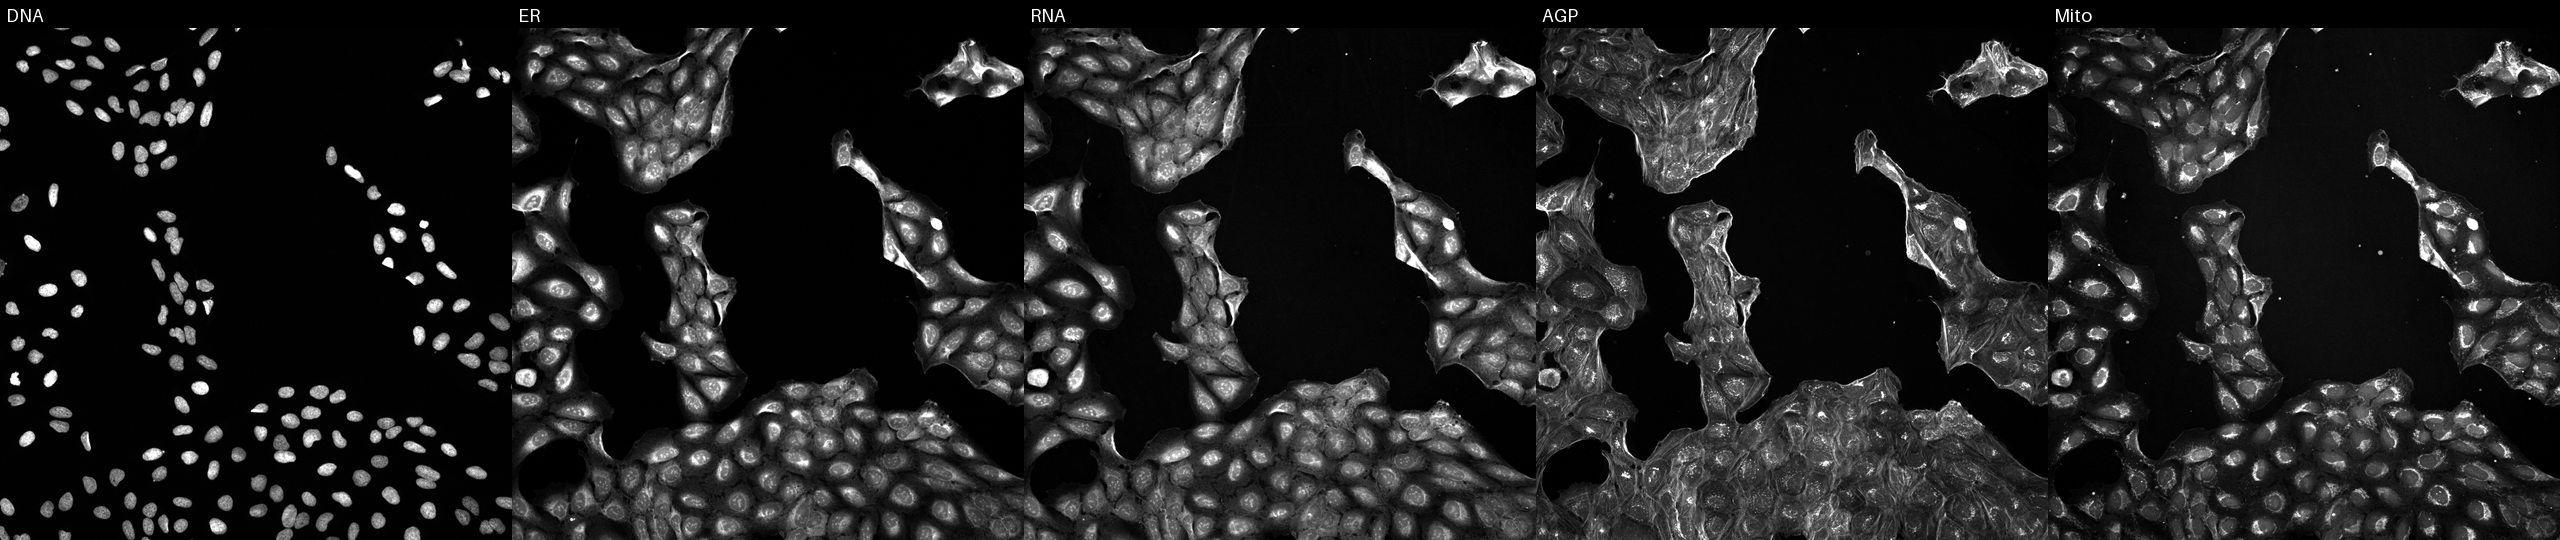
JUMP Cell Painting — TARGET2 plate. U2OS cells exposed to a small-molecule compound [SMILES: NC(CSSCC(N)C(=O)O)C(=O)O] (JUMP id JCP2022_048971). From left to right: DNA, ER, RNA, AGP, and Mito. Source 5, plate ACPJUM051, well A18.